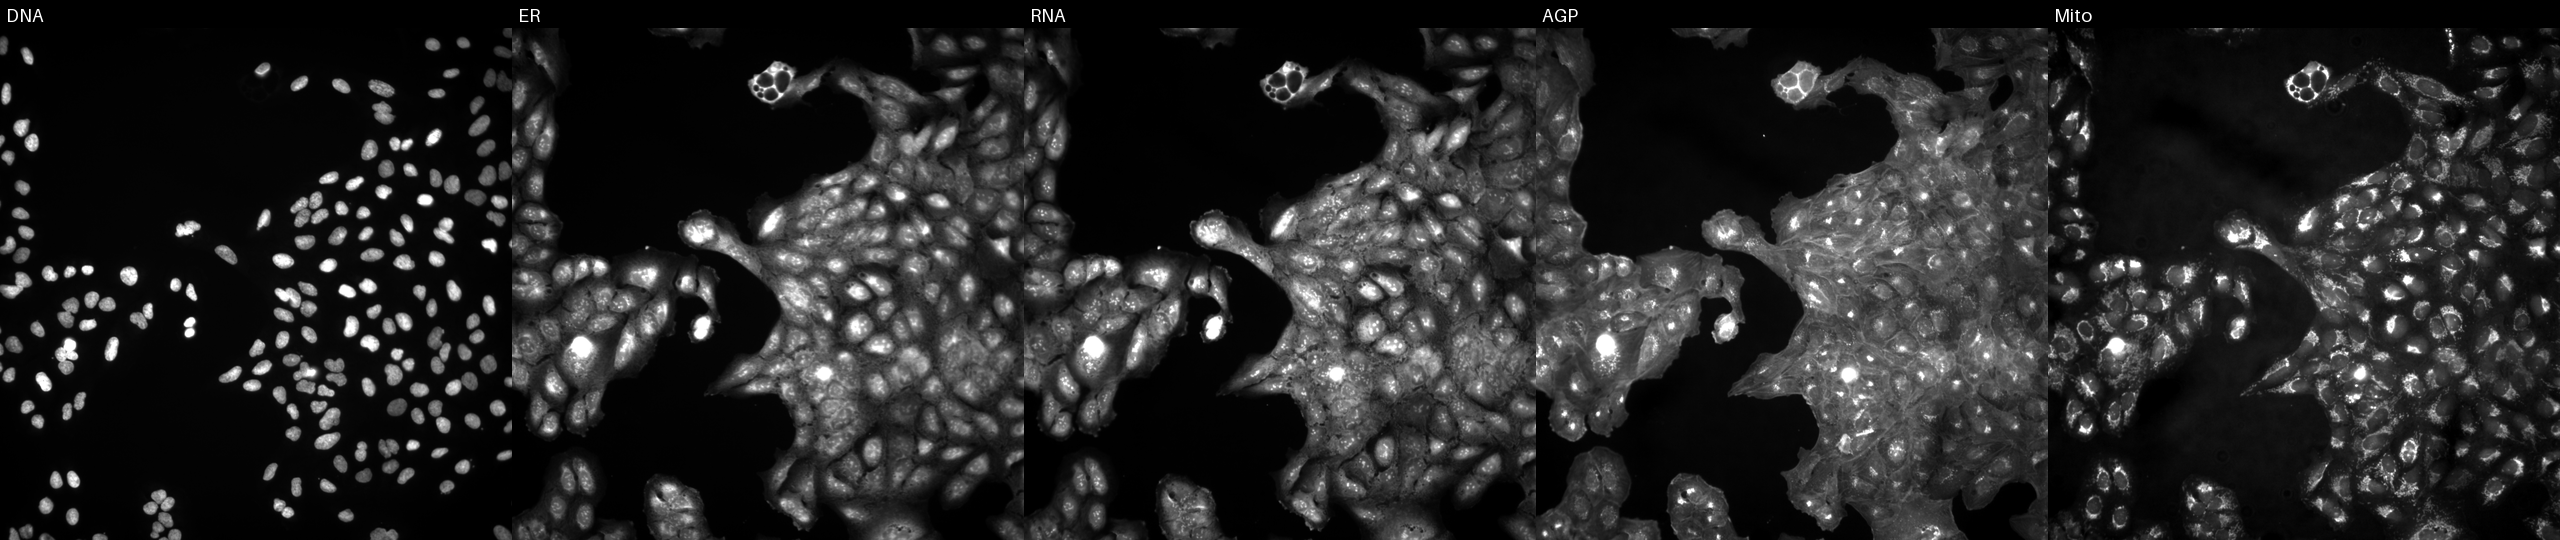
JUMP Cell Painting — ORF plate. U2OS cells untreated (empty-well control). Channels (left→right): DNA (nuclei); ER (endoplasmic reticulum); RNA (nucleoli and cytoplasmic RNA); AGP (actin cytoskeleton, Golgi, and plasma membrane); Mito (mitochondria). Source 4, plate BR00123946, well E23.